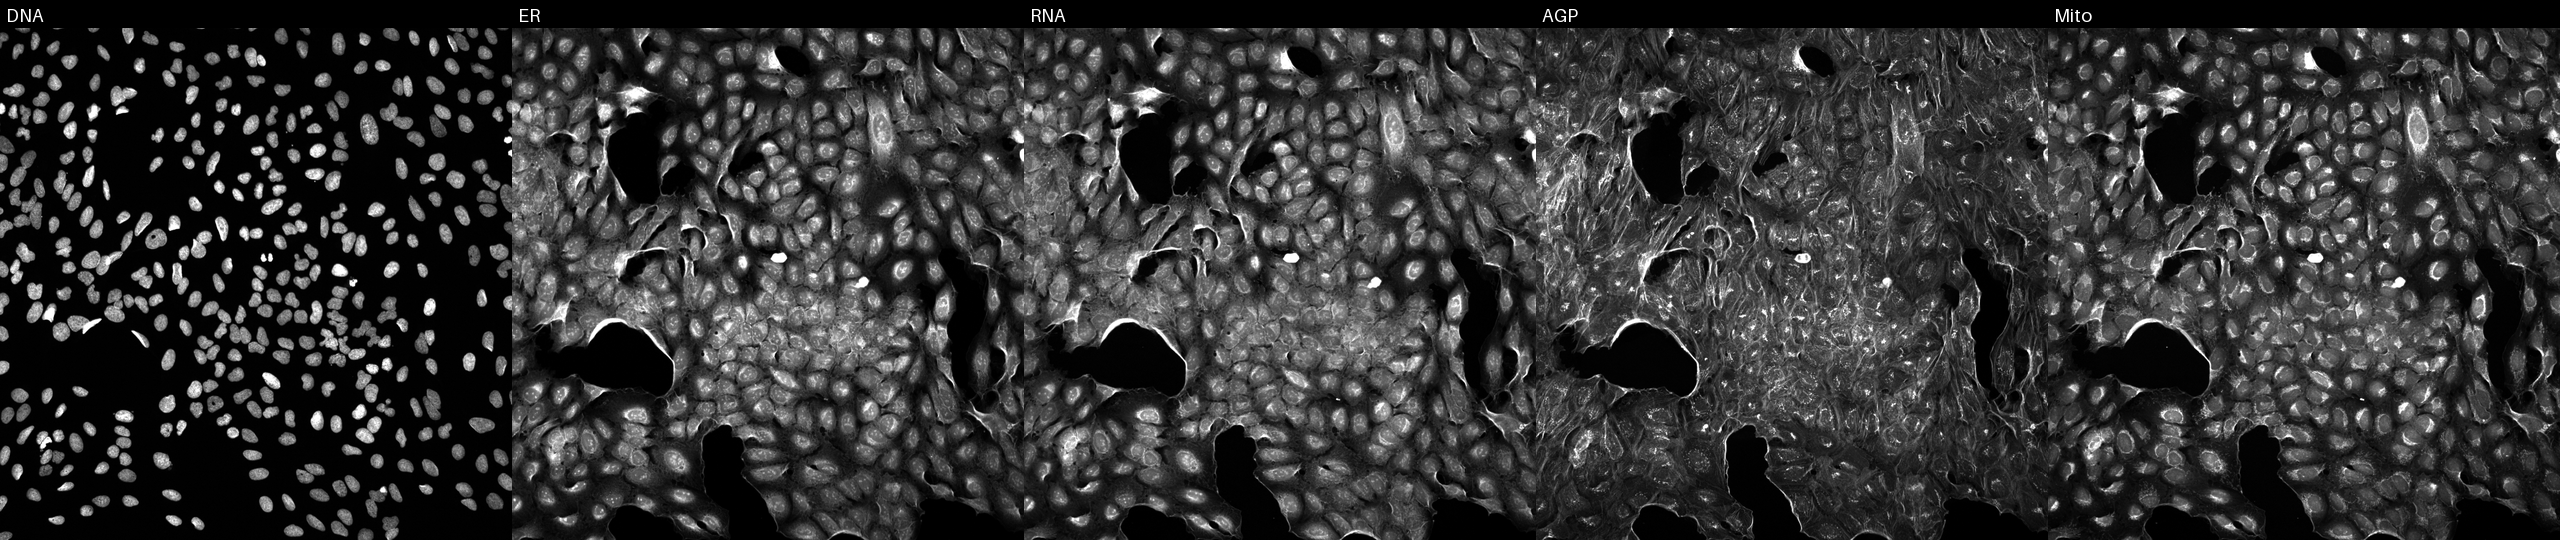
High-content fluorescence microscopy (Cell Painting). Cell line: U2OS. Perturbation: perturbed with a small-molecule compound [SMILES: O=C1C(N2CCN(c3cnc4ccccc4n3)CC2)CCCN1C1CCOCC1] (JUMP id JCP2022_011991). The five panels, left to right, show DNA (nuclei); ER (endoplasmic reticulum); RNA (nucleoli and cytoplasmic RNA); AGP (actin cytoskeleton, Golgi, and plasma membrane); Mito (mitochondria).